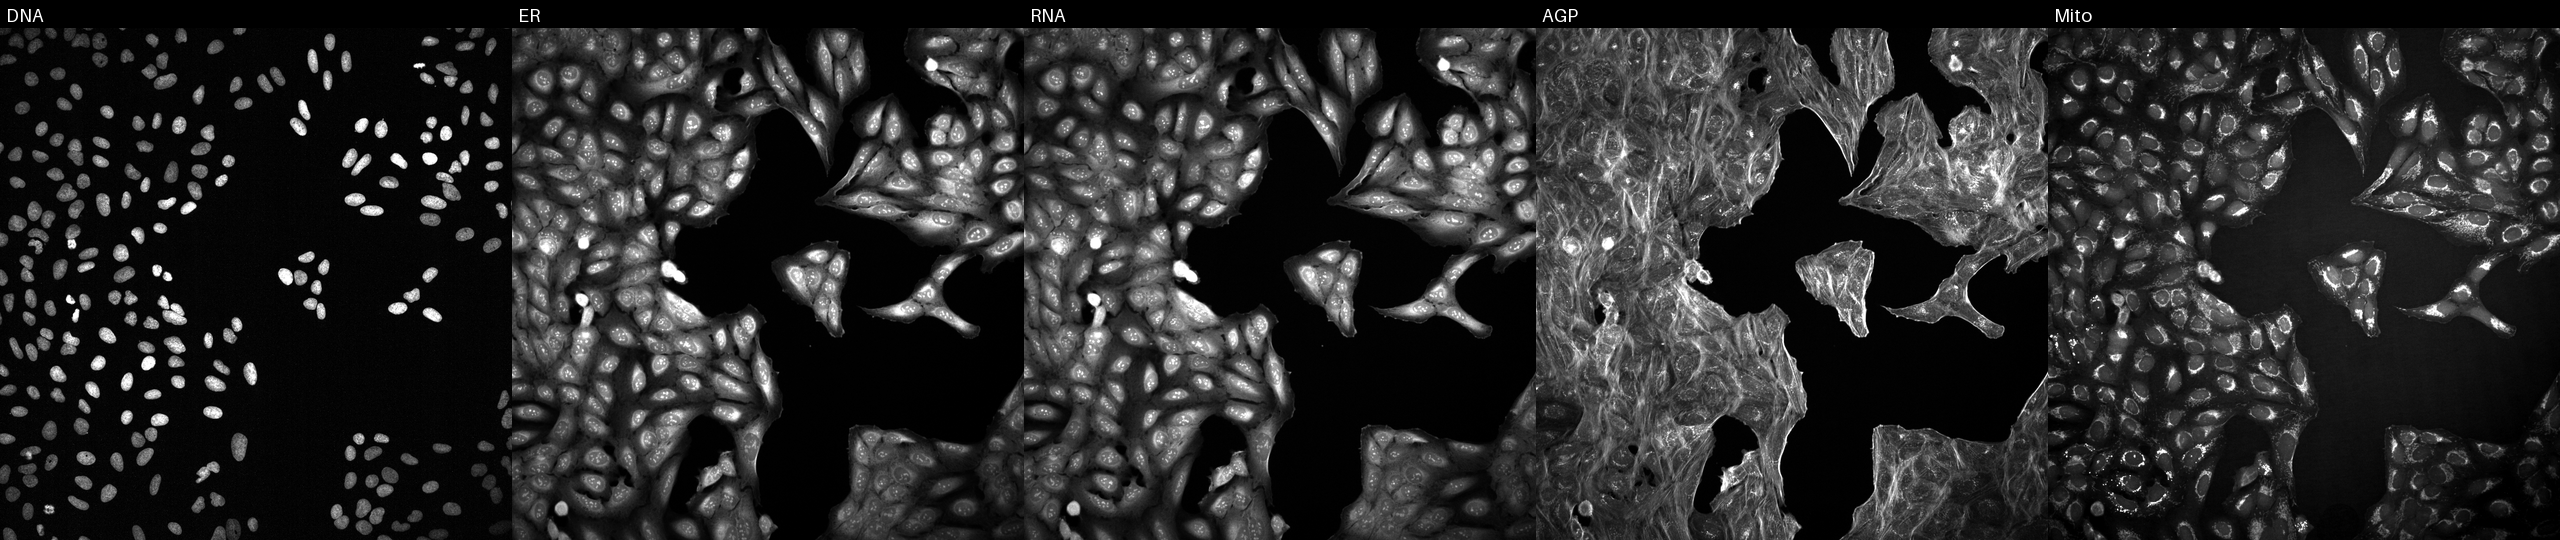
U2OS cells, Cell Painting assay, exposed to DMSO alone as a negative control. The five panels, left to right, show Hoechst 33342, concanavalin A, SYTO 14, phalloidin and WGA, MitoTracker. Each panel is percentile-stretched 16-bit fluorescence.